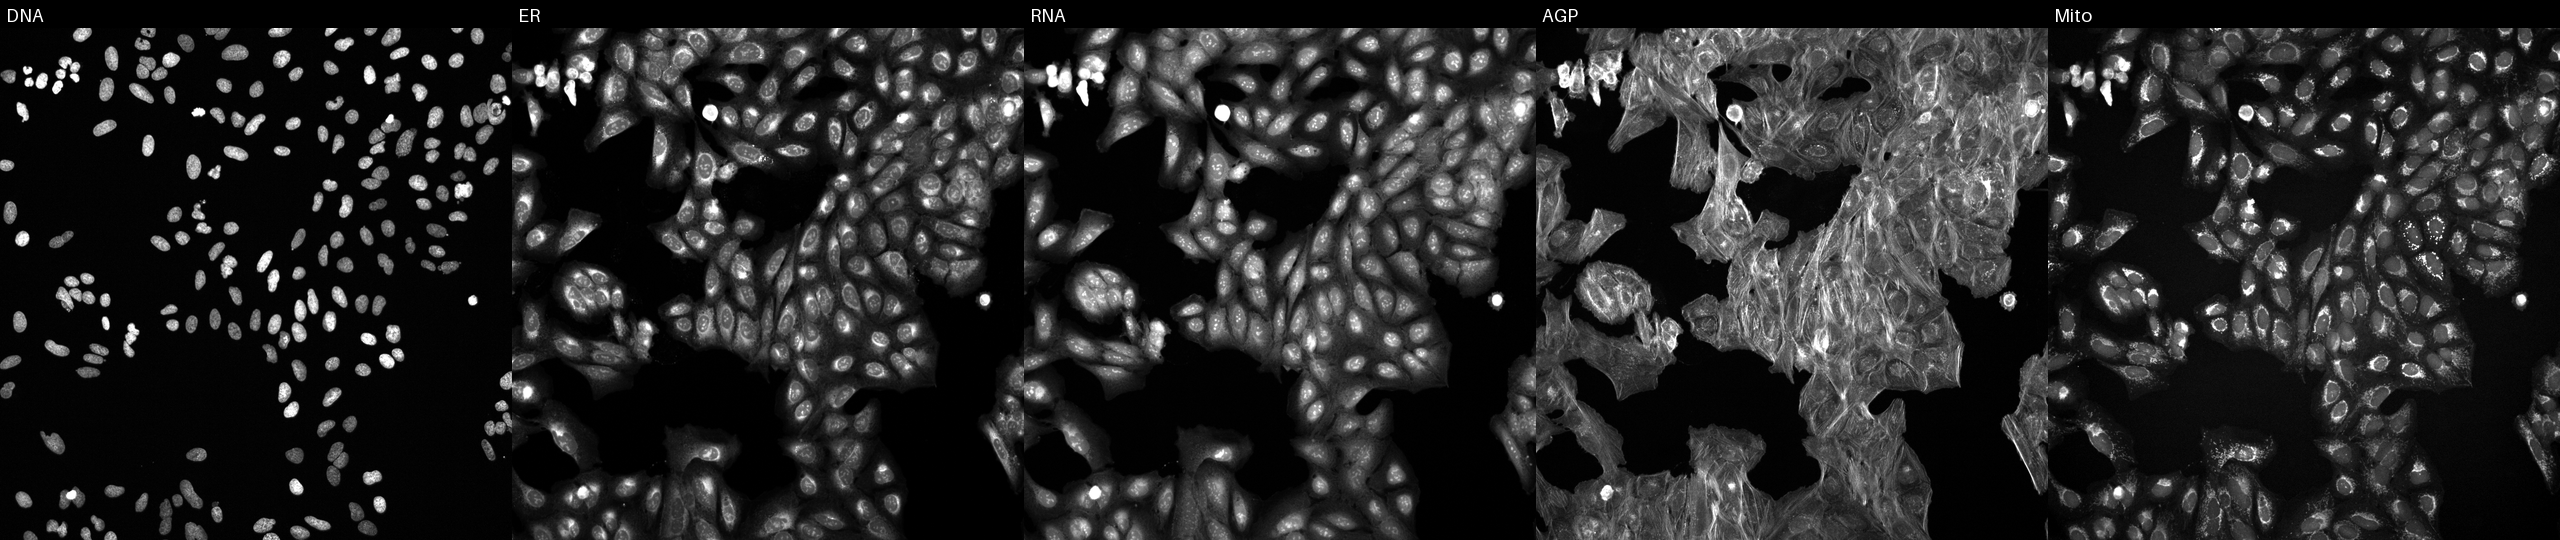
JUMP Cell Painting — COMPOUND plate. U2OS cells perturbed with a small-molecule compound (JUMP id JCP2022_101210). From left to right: Hoechst 33342, concanavalin A, SYTO 14, phalloidin and WGA, MitoTracker.